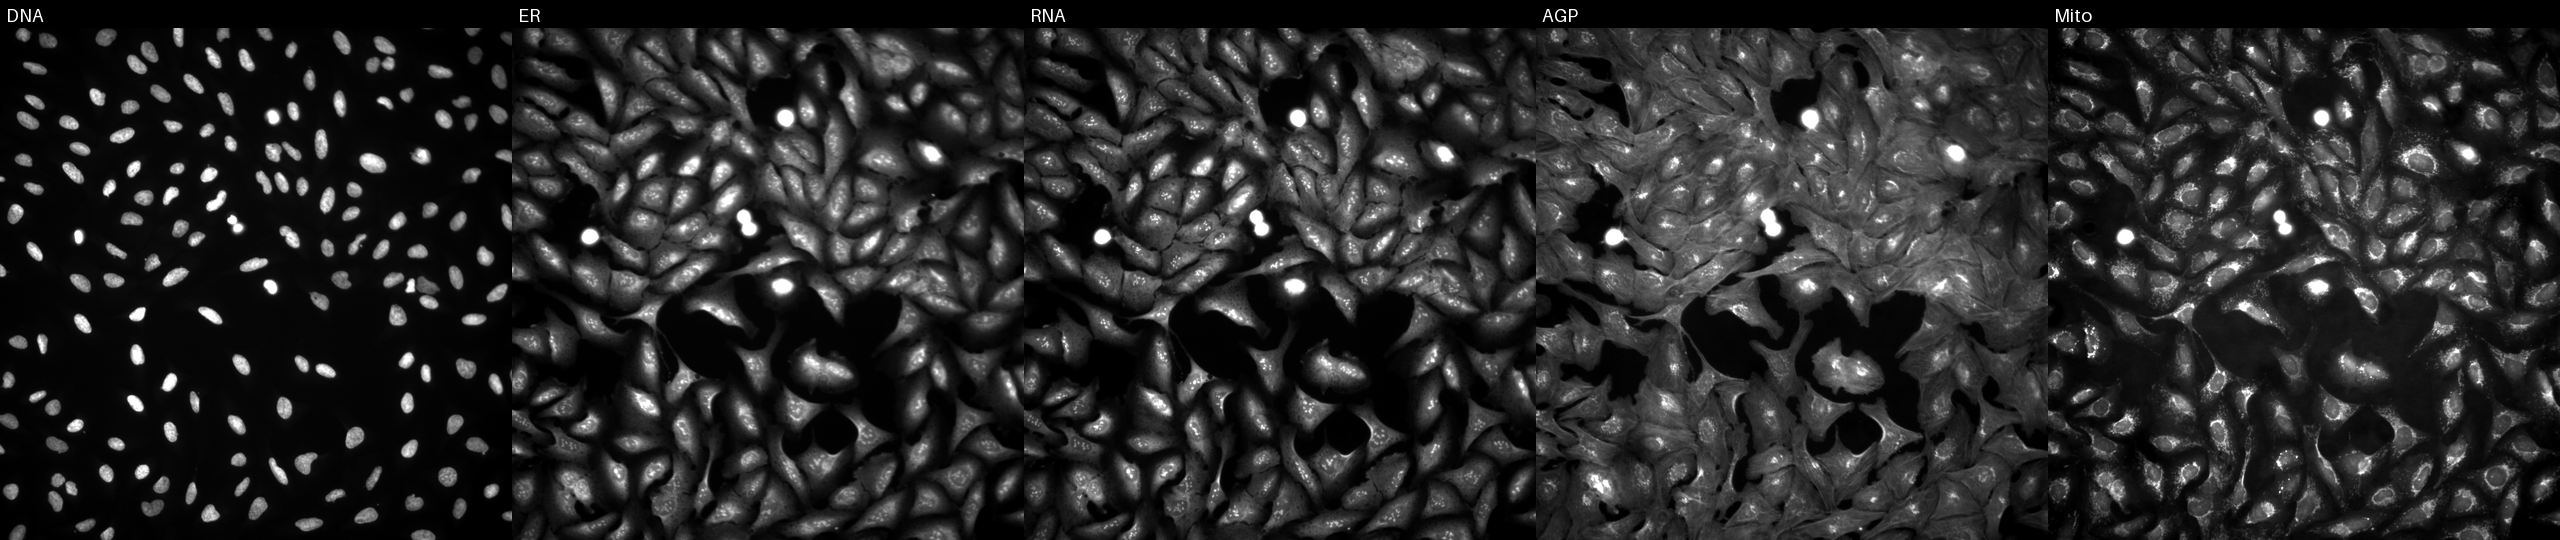
This image strip shows the five Cell Painting channels for a single field of U2OS cells transduced with an ORF construct for DLX6-AS1 (JUMP id JCP2022_912639). The five panels, left to right, show Hoechst 33342, concanavalin A, SYTO 14, phalloidin and WGA, MitoTracker. Source 4, plate BR00124784, well B19.